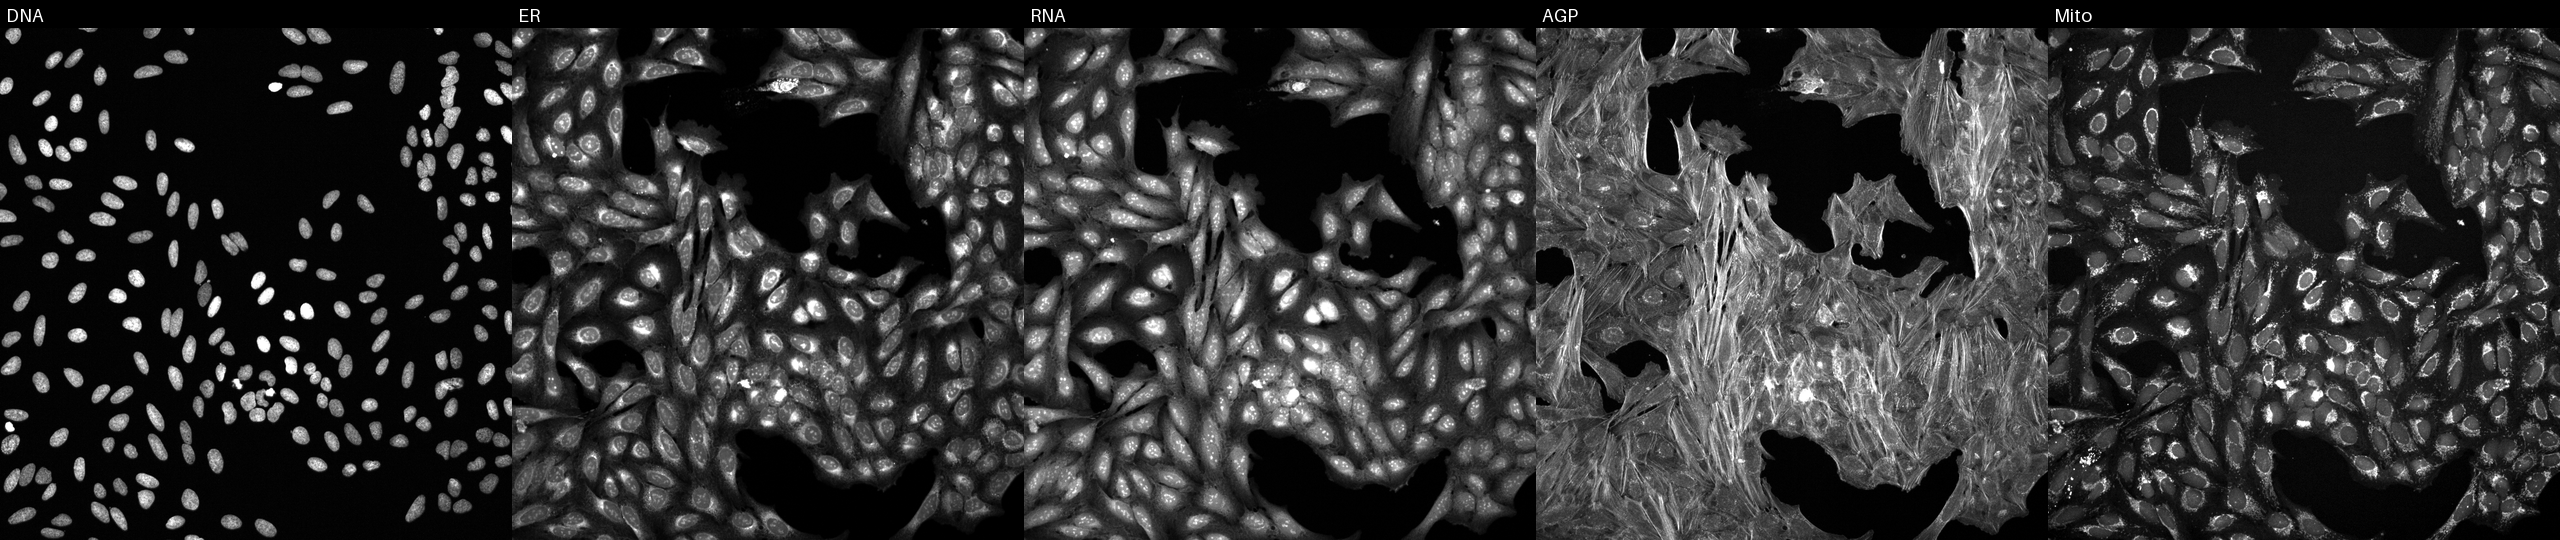
High-content fluorescence microscopy (Cell Painting). Cell line: U2OS. Perturbation: treated with dexamethasone (positive-control compound). From left to right: DNA (nuclei); ER (endoplasmic reticulum); RNA (nucleoli and cytoplasmic RNA); AGP (actin cytoskeleton, Golgi, and plasma membrane); Mito (mitochondria). Source 6, plate 110000293083, well K01.